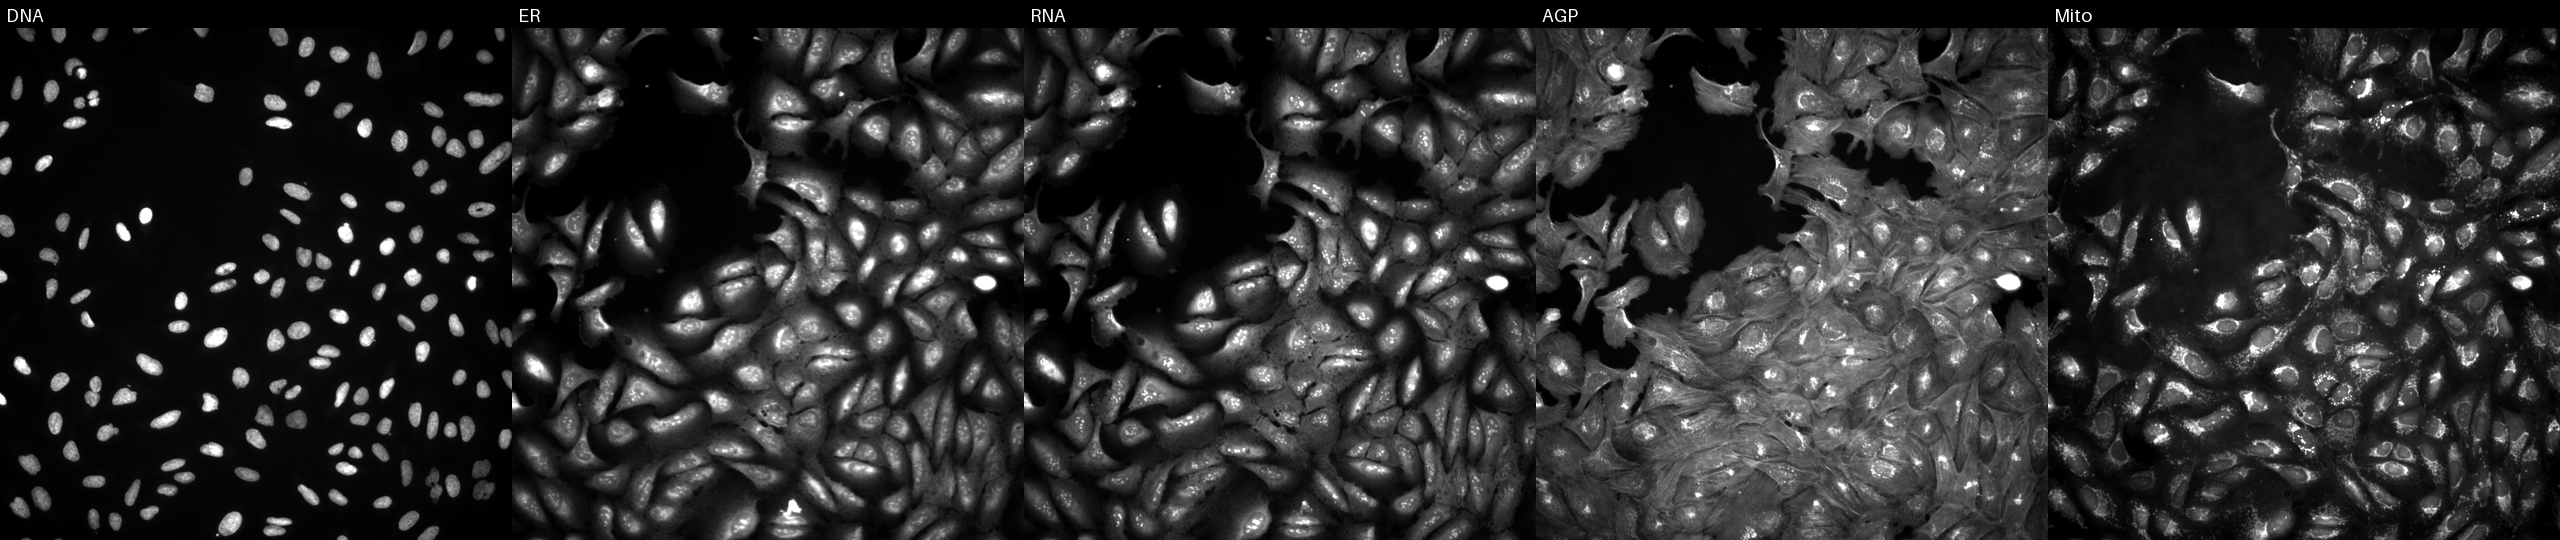
Channels (left→right): DNA (nuclei); ER (endoplasmic reticulum); RNA (nucleoli and cytoplasmic RNA); AGP (actin cytoskeleton, Golgi, and plasma membrane); Mito (mitochondria). U2OS osteosarcoma cells with EMC1 overexpressed (ORF) (JUMP id JCP2022_902547). Cell Painting assay, JUMP-CP dataset.